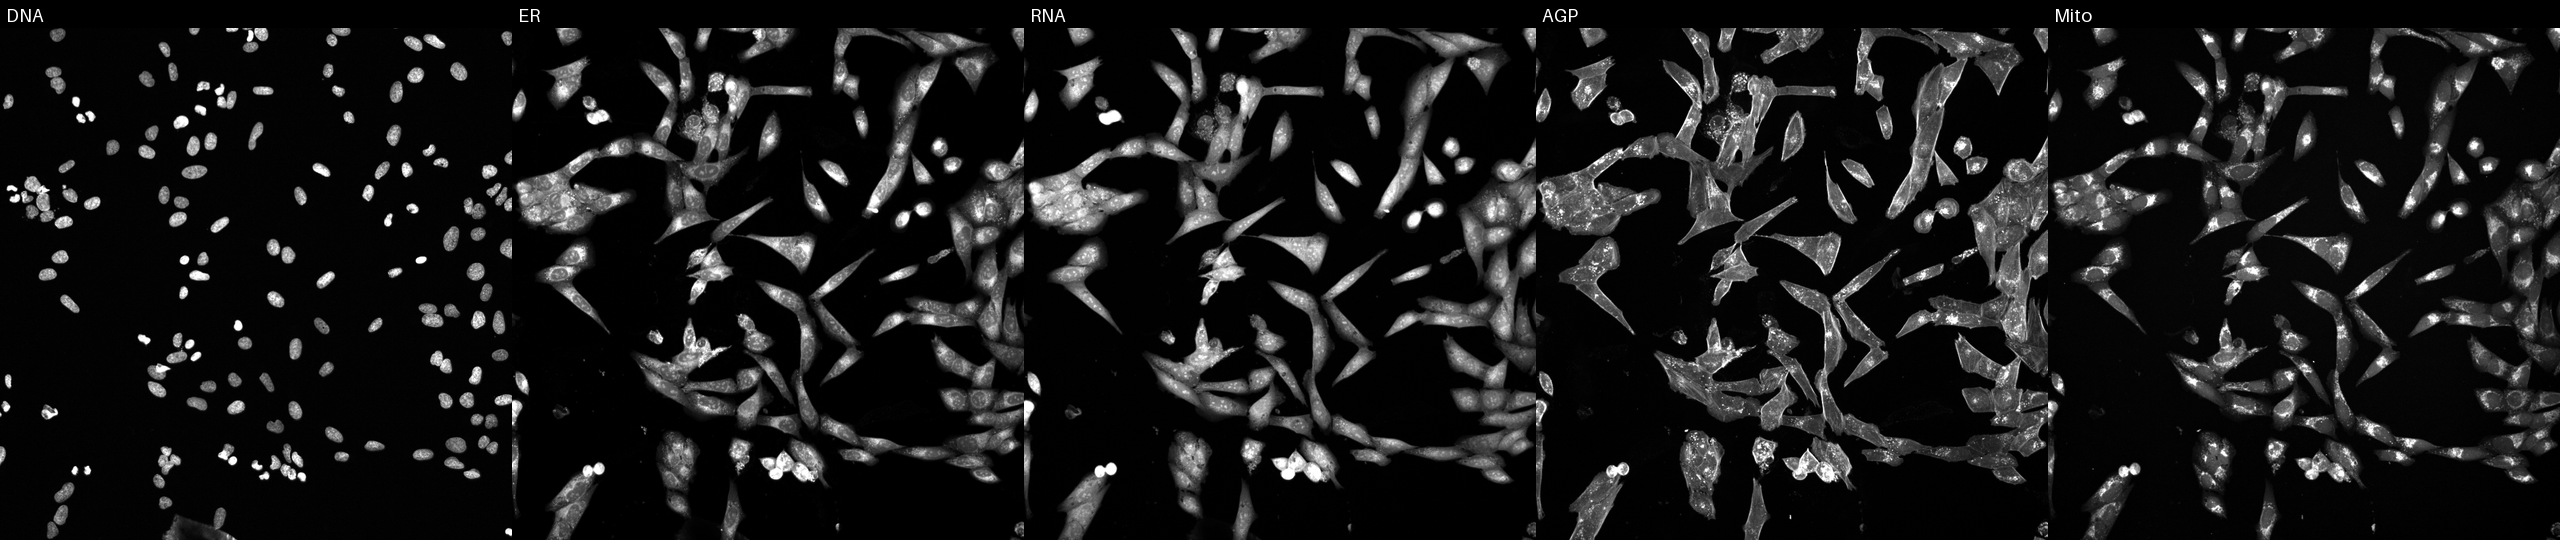
The five panels, left to right, show Hoechst 33342, concanavalin A, SYTO 14, phalloidin and WGA, MitoTracker. U2OS osteosarcoma cells treated with a small-molecule compound (JUMP id JCP2022_045036). Cell Painting assay, JUMP-CP dataset. Source 6, plate 110000294901, well E20.